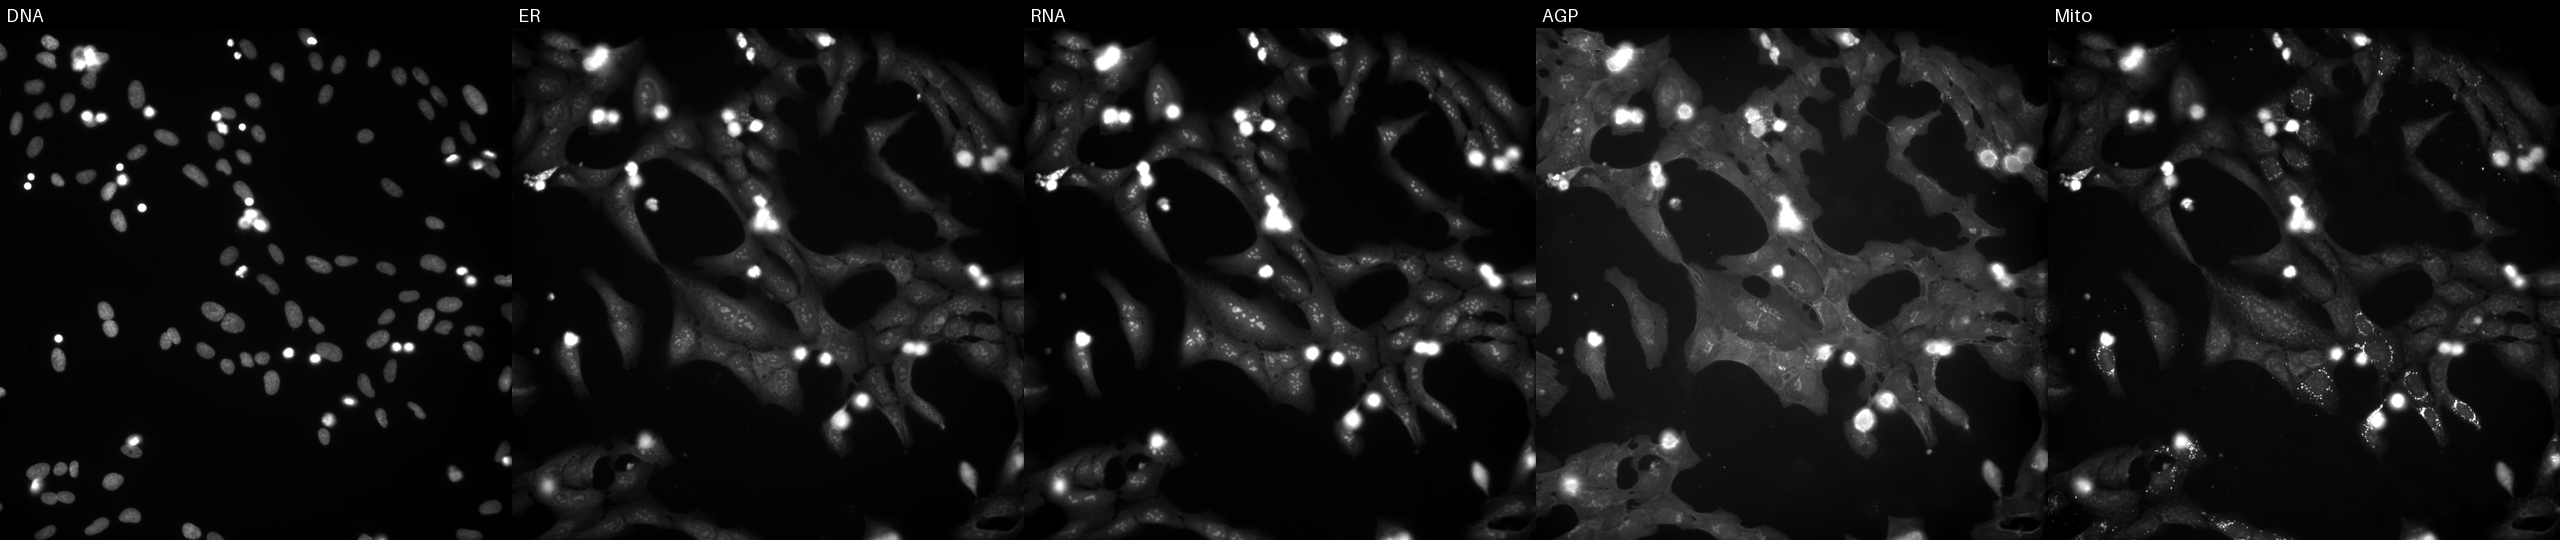
High-content fluorescence microscopy (Cell Painting). Cell line: U2OS. Perturbation: treated with a small-molecule compound (InChIKey ZQTLITMNSKCYPL-UHFFFAOYSA-N) (JUMP id JCP2022_115081). Channels (left→right): DNA, ER, RNA, AGP, and Mito. Source 9, plate GR00003381, well X30.